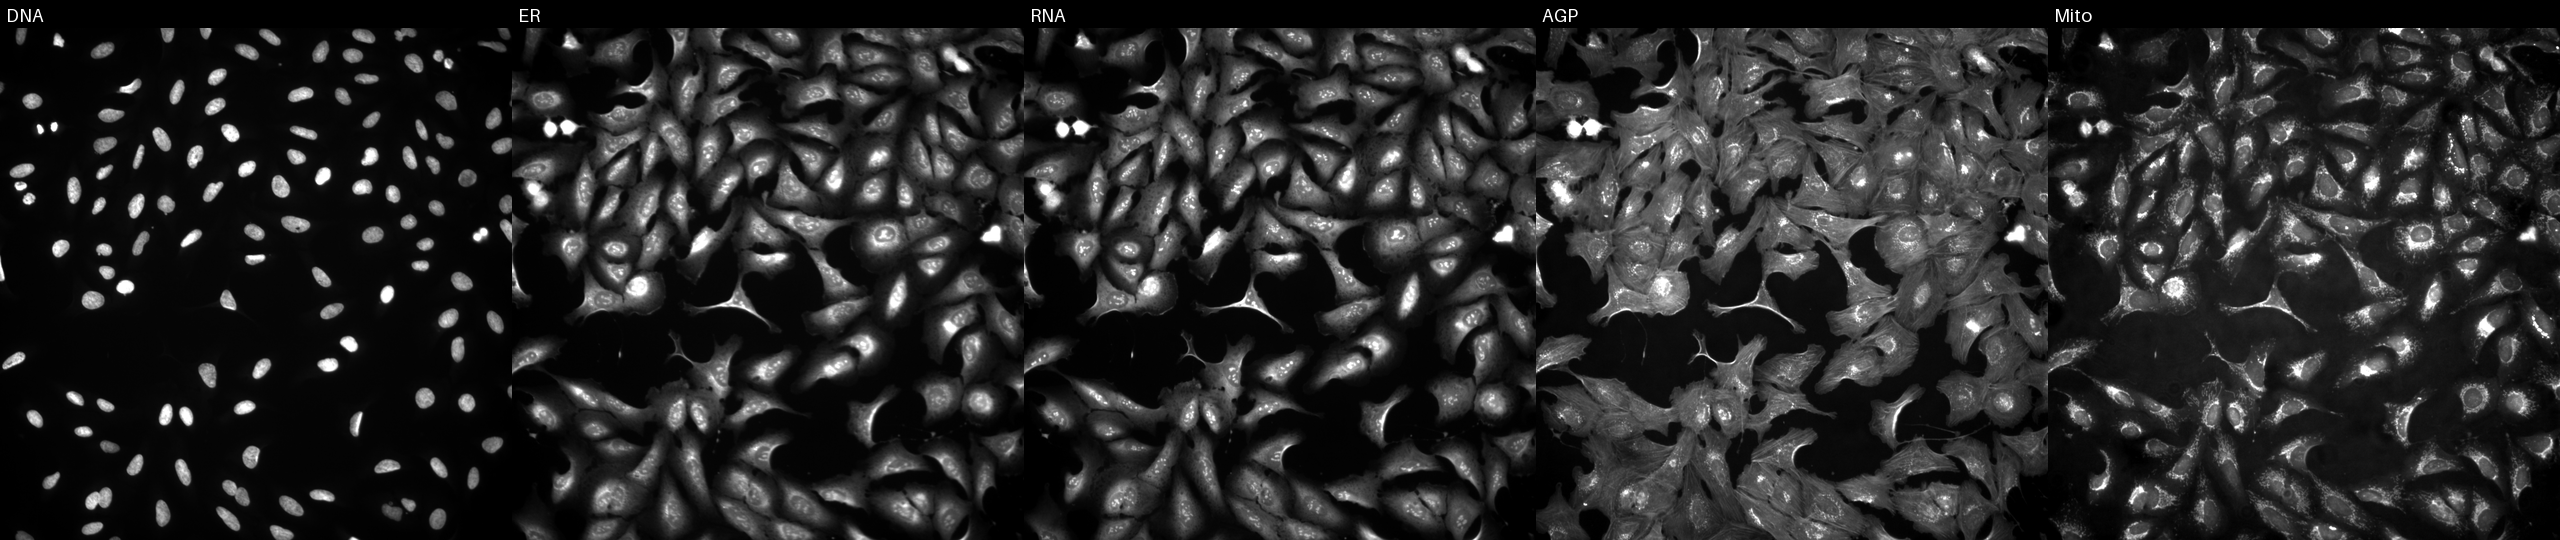
The five panels, left to right, show DNA, ER, RNA, AGP, and Mito. U2OS osteosarcoma cells overexpressing FLOT2 via ORF transduction (JUMP id JCP2022_910087). Cell Painting assay, JUMP-CP dataset.